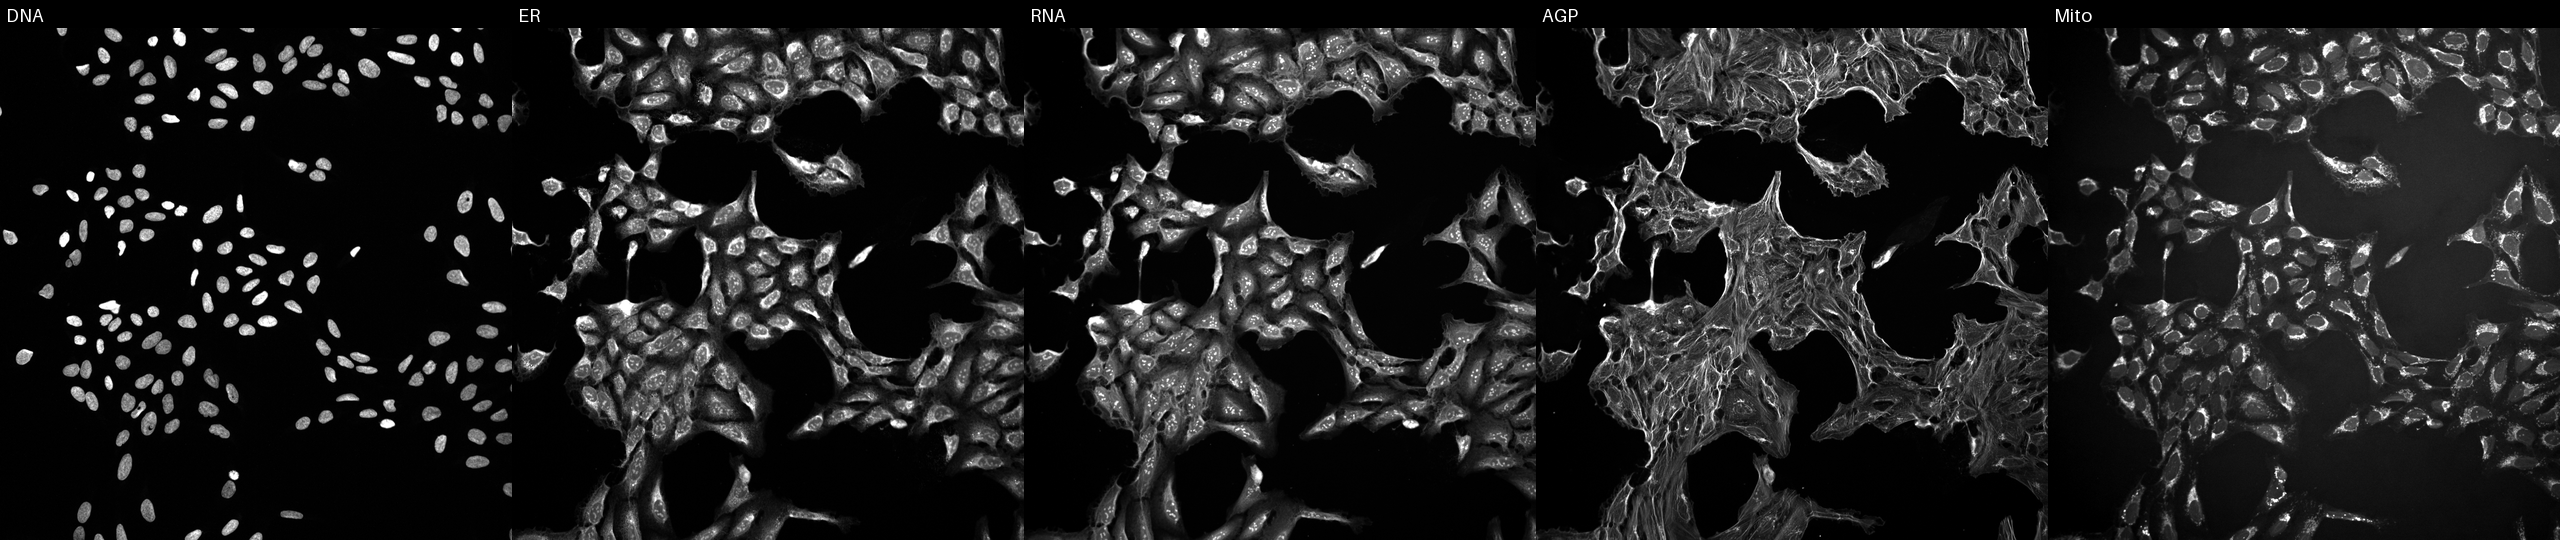
This image strip shows the five Cell Painting channels for a single field of U2OS cells exposed to a small-molecule compound (InChIKey XSDQTOBWRPYKKA-UHFFFAOYSA-N) (JUMP id JCP2022_105696). Channels (left→right): DNA, ER, RNA, AGP, and Mito.